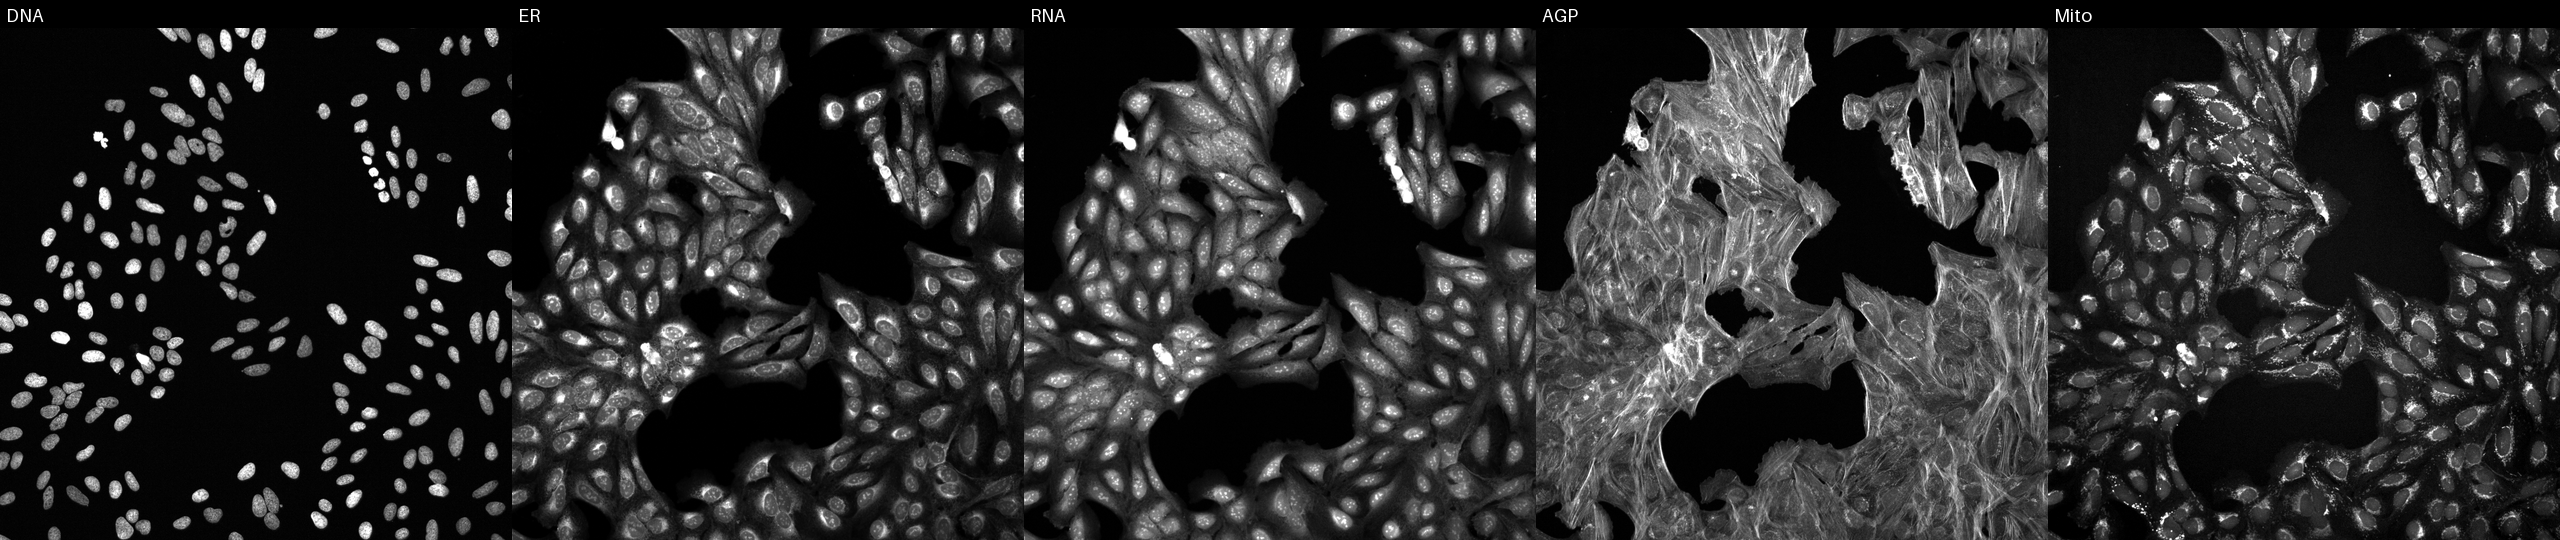
JUMP Cell Painting — COMPOUND plate. U2OS cells perturbed with a small-molecule compound (InChIKey GVVPTZPEXAORCL-UHFFFAOYSA-N). Channels (left→right): DNA (nuclei); ER (endoplasmic reticulum); RNA (nucleoli and cytoplasmic RNA); AGP (actin cytoskeleton, Golgi, and plasma membrane); Mito (mitochondria).